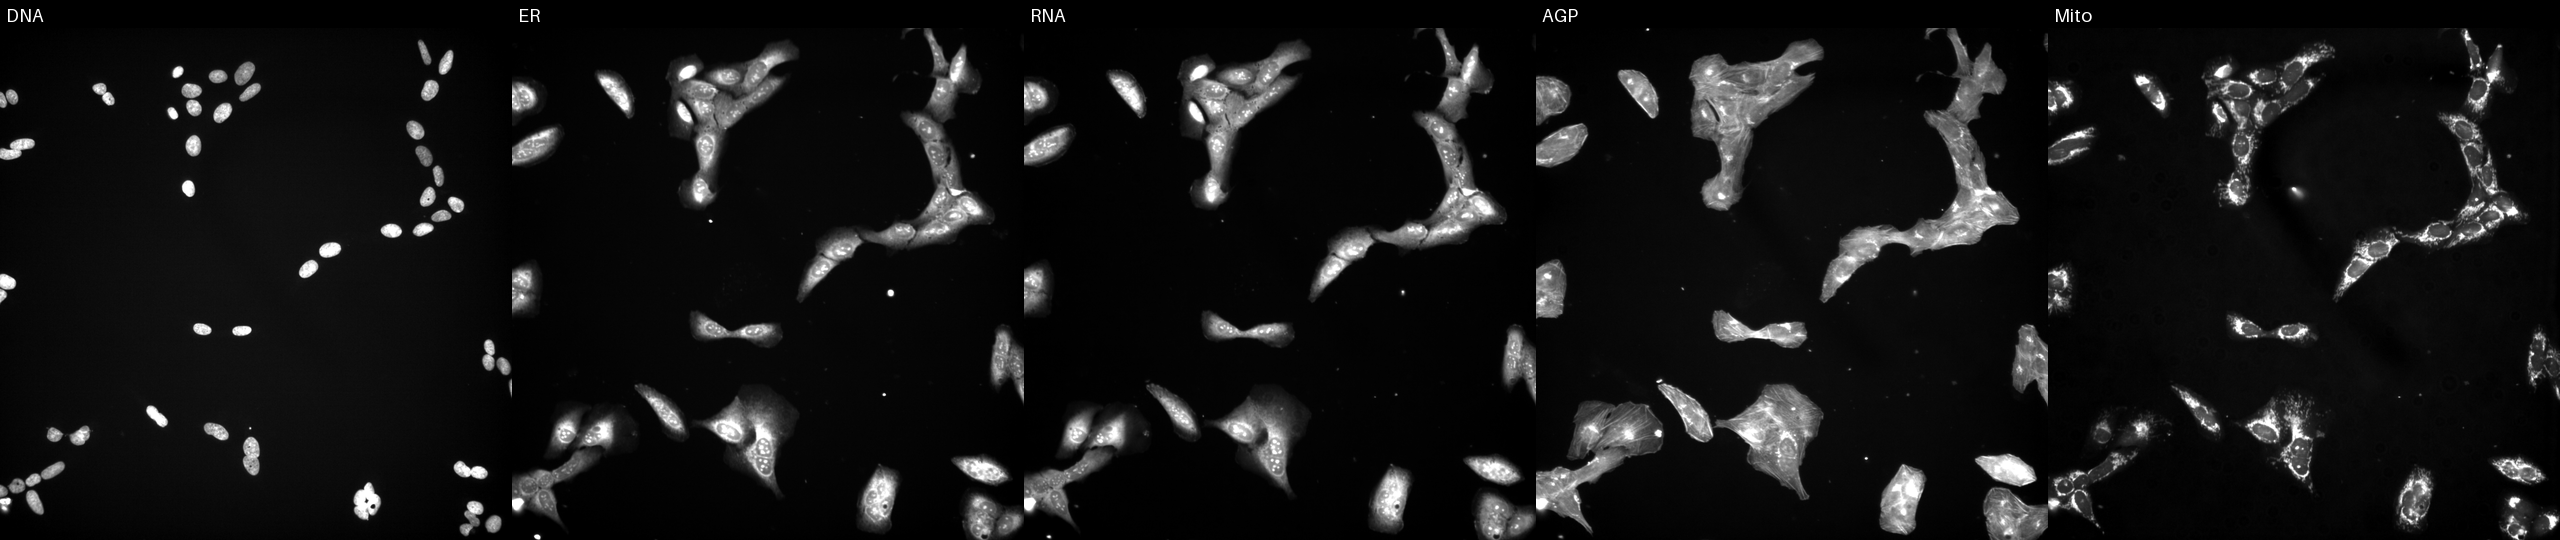
This image strip shows the five Cell Painting channels for a single field of U2OS cells treated with a small-molecule compound (InChIKey WYWHKKSPHMUBEB-UHFFFAOYSA-N) (JUMP id JCP2022_102083). From left to right: DNA, ER, RNA, AGP, and Mito.